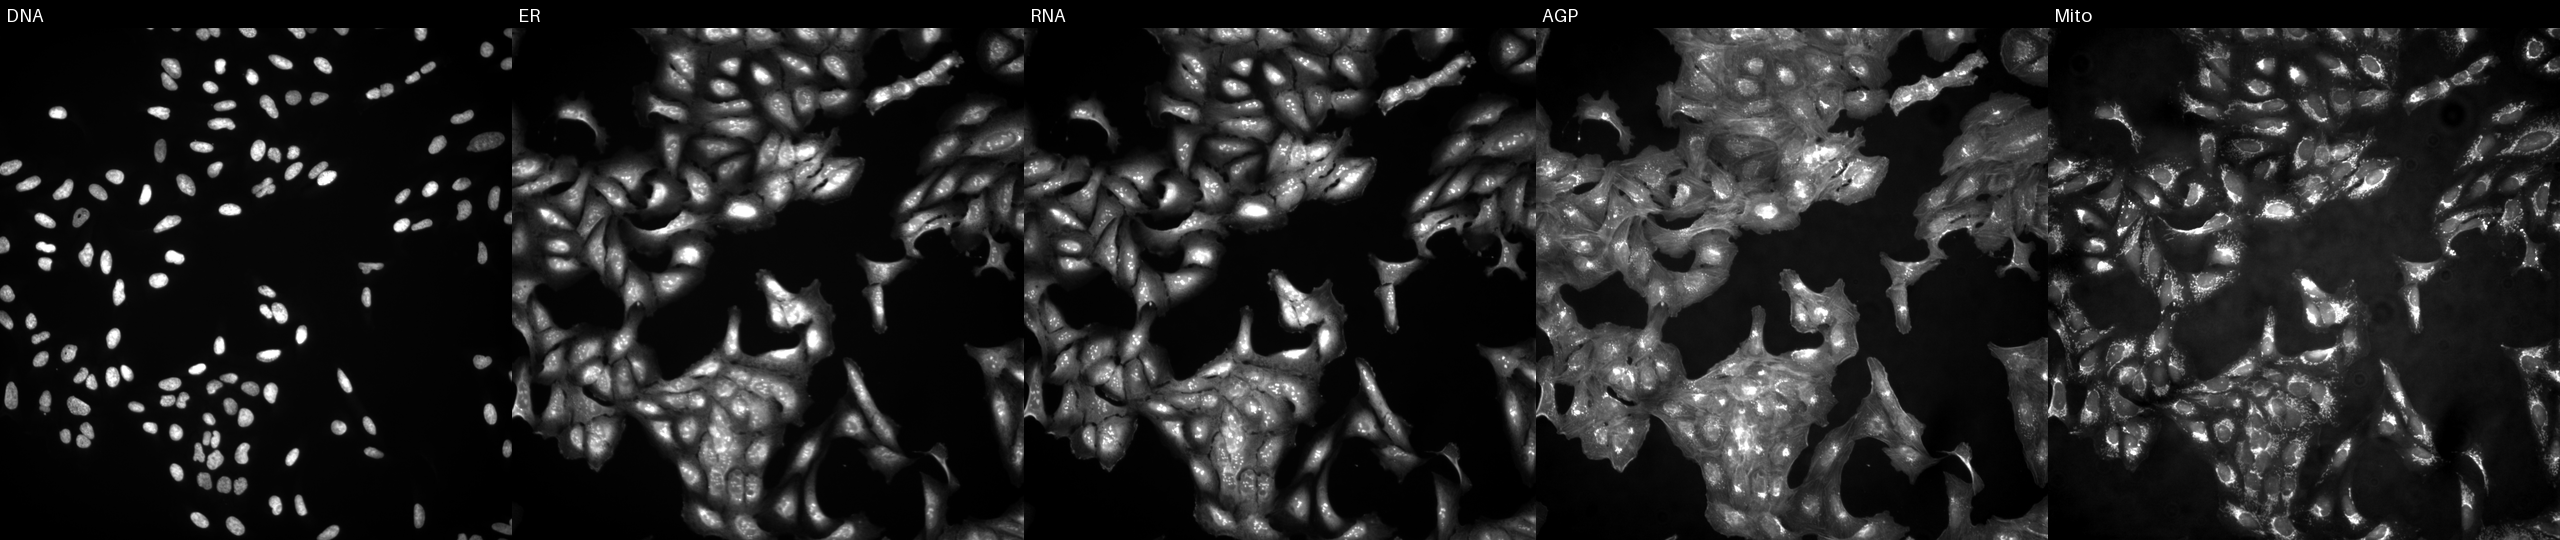
U2OS cells, Cell Painting assay, untreated (empty-well control) (JUMP id JCP2022_999999). The five panels, left to right, show DNA (nuclei); ER (endoplasmic reticulum); RNA (nucleoli and cytoplasmic RNA); AGP (actin cytoskeleton, Golgi, and plasma membrane); Mito (mitochondria). Each panel is percentile-stretched 16-bit fluorescence. Source 4, plate BR00123946, well L08.